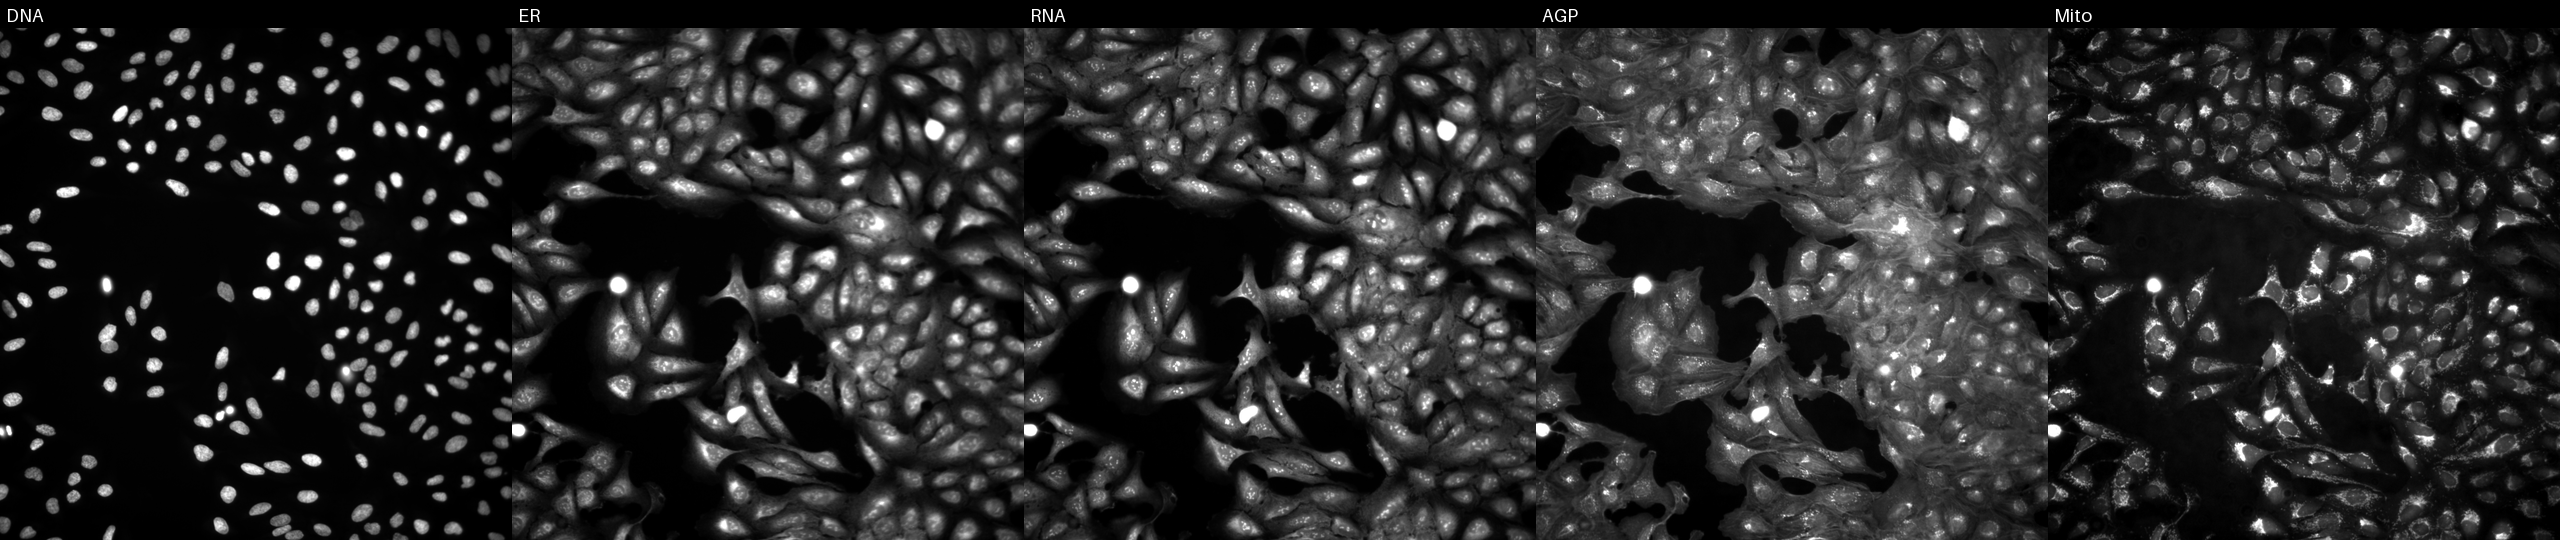
JUMP Cell Painting — ORF plate. U2OS cells in an empty control well (no perturbation). From left to right: Hoechst 33342, concanavalin A, SYTO 14, phalloidin and WGA, MitoTracker.